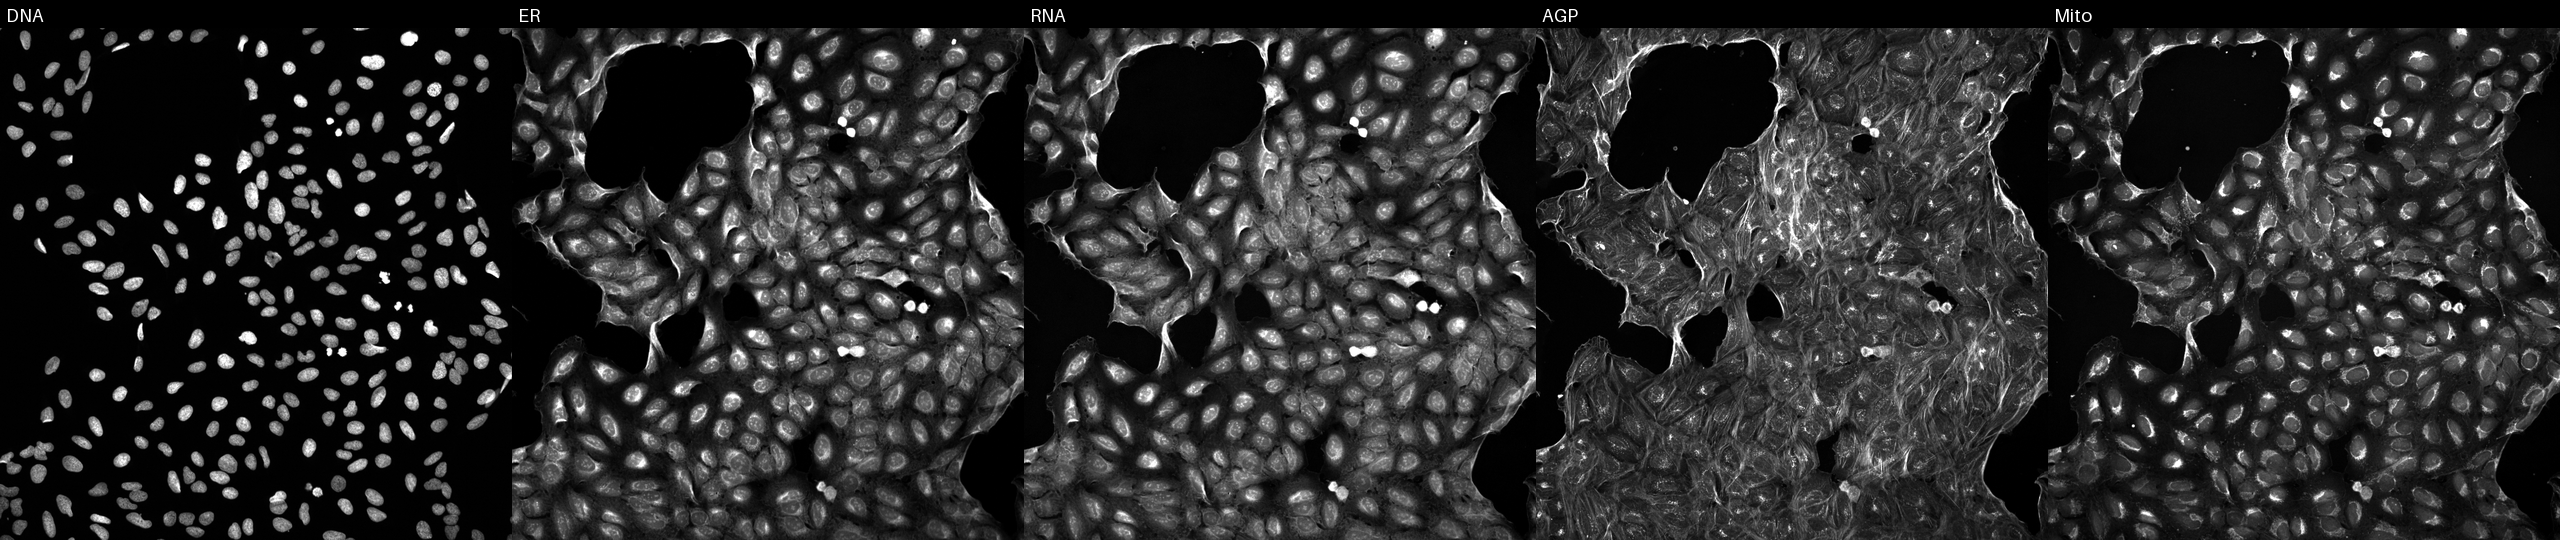
High-content fluorescence microscopy (Cell Painting). Cell line: U2OS. Perturbation: exposed to DMSO alone as a negative control. Channels (left→right): Hoechst 33342, concanavalin A, SYTO 14, phalloidin and WGA, MitoTracker. Source 5, plate ACPJUM051, well M18.